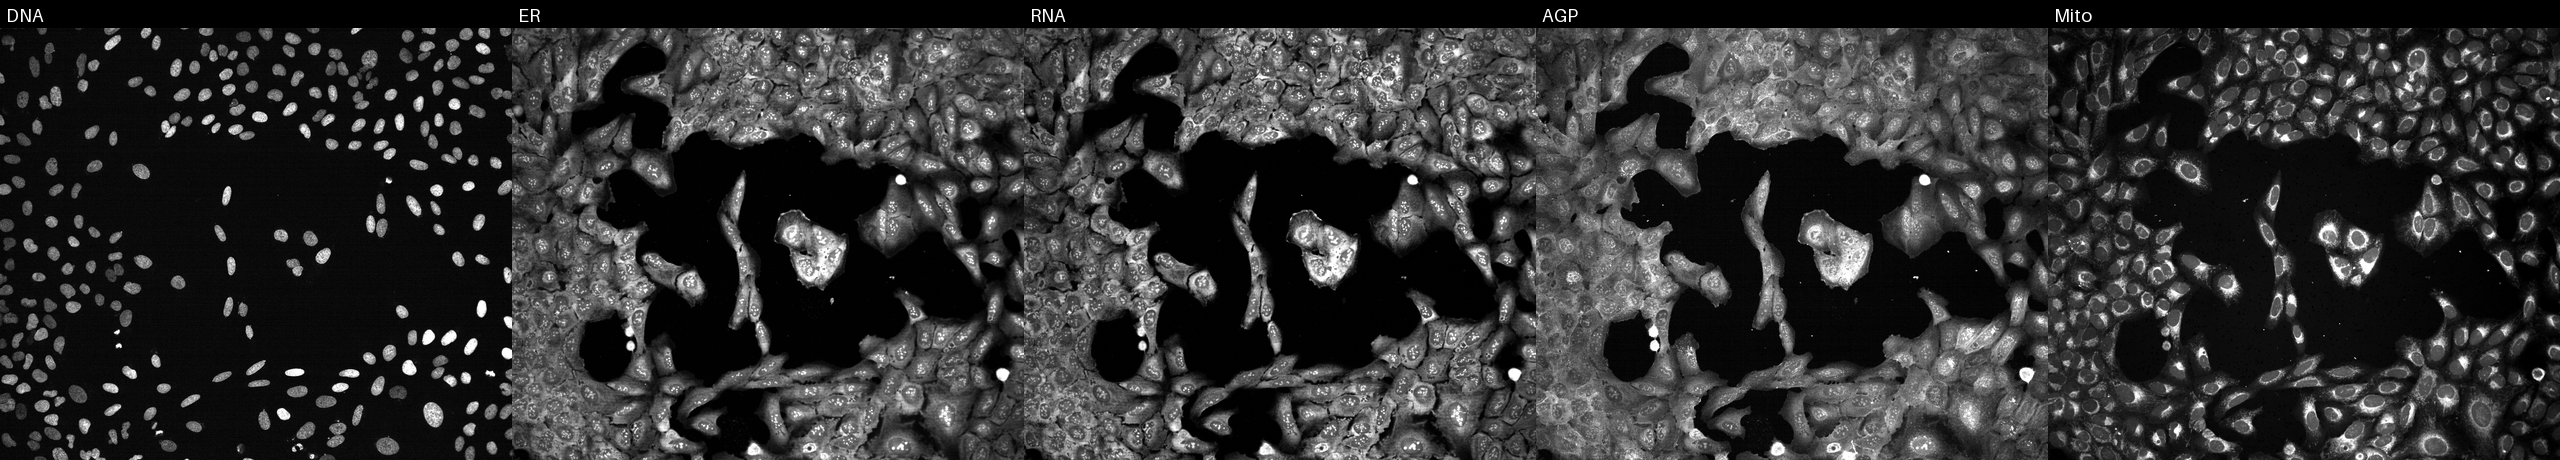
U2OS cells, Cell Painting assay, with KIF1C knocked out by CRISPR (JUMP id JCP2022_803668). From left to right: DNA (nuclei); ER (endoplasmic reticulum); RNA (nucleoli and cytoplasmic RNA); AGP (actin cytoskeleton, Golgi, and plasma membrane); Mito (mitochondria). Each panel is percentile-stretched 16-bit fluorescence. Source 13, plate CP-CC9-R4-03, well G08.